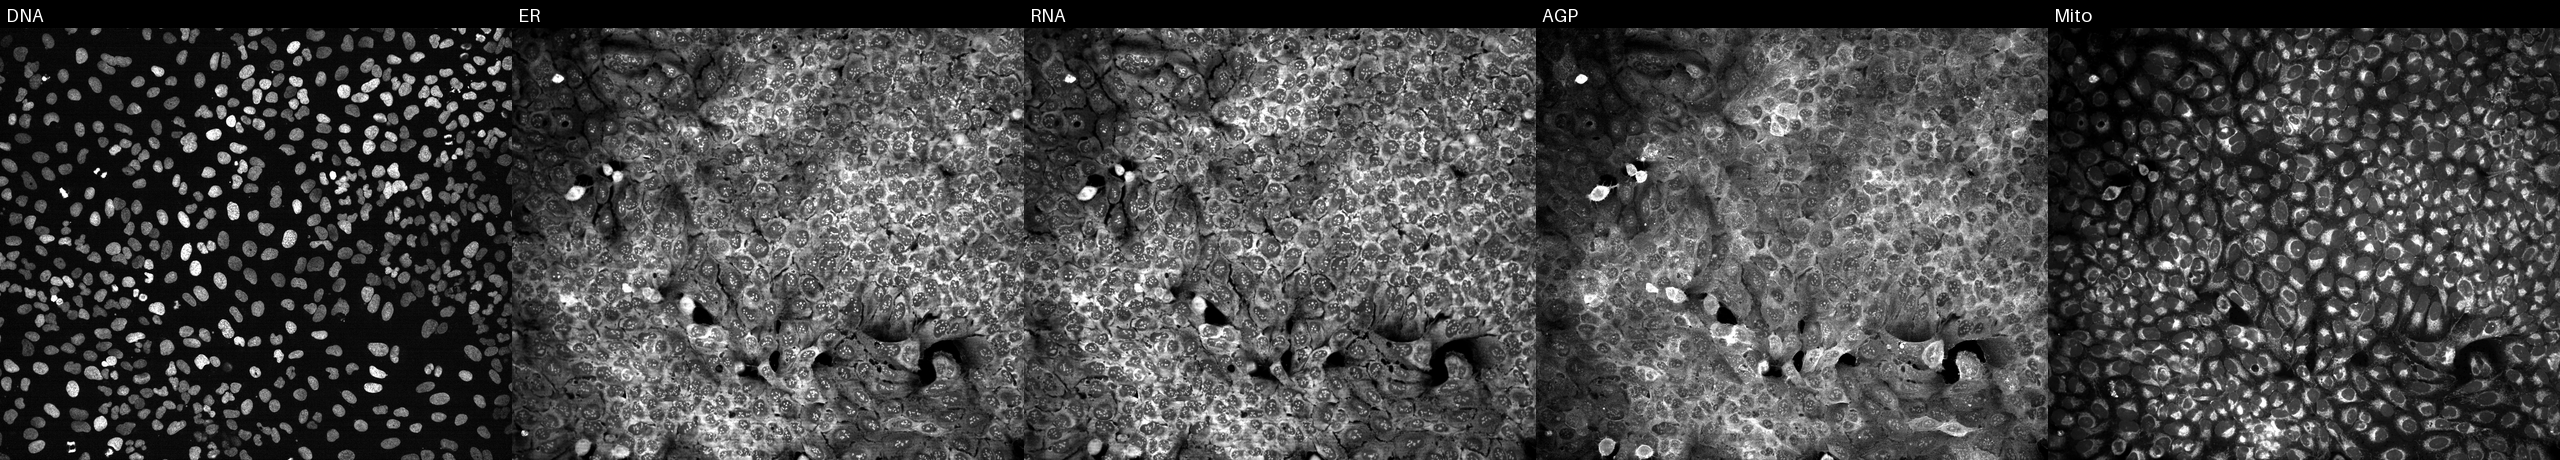
U2OS cells, Cell Painting assay, following CRISPR knockout of TDGF1 (JUMP id JCP2022_807010). From left to right: Hoechst 33342, concanavalin A, SYTO 14, phalloidin and WGA, MitoTracker. Each panel is percentile-stretched 16-bit fluorescence.